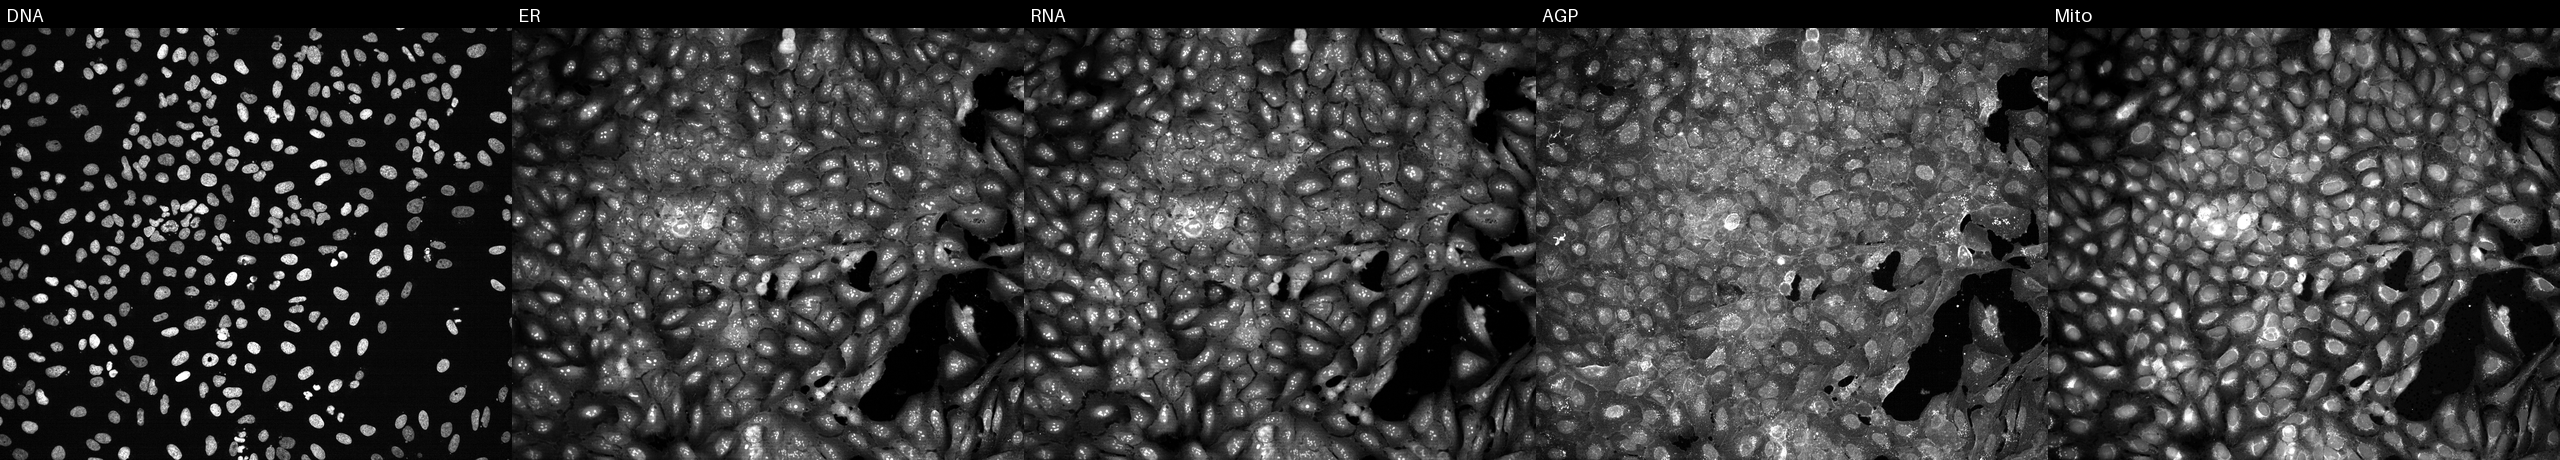
JUMP Cell Painting — CRISPR plate. U2OS cells with PIGC knocked out by CRISPR. The five panels, left to right, show Hoechst 33342, concanavalin A, SYTO 14, phalloidin and WGA, MitoTracker.